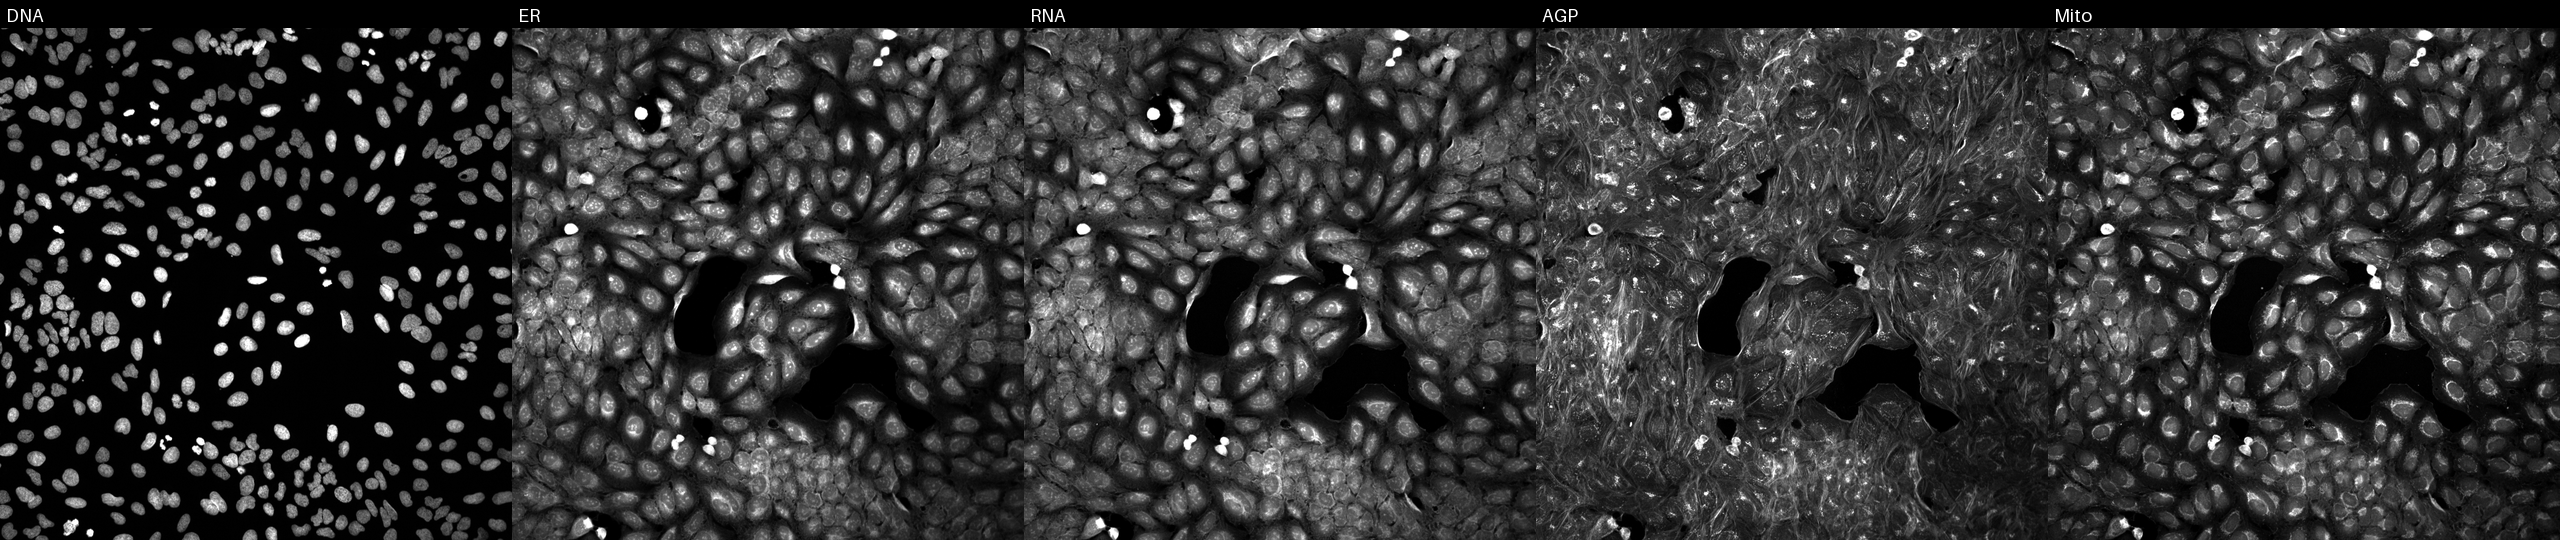
High-content fluorescence microscopy (Cell Painting). Cell line: U2OS. Perturbation: treated with DMSO vehicle only (negative control). Channels (left→right): Hoechst 33342, concanavalin A, SYTO 14, phalloidin and WGA, MitoTracker.